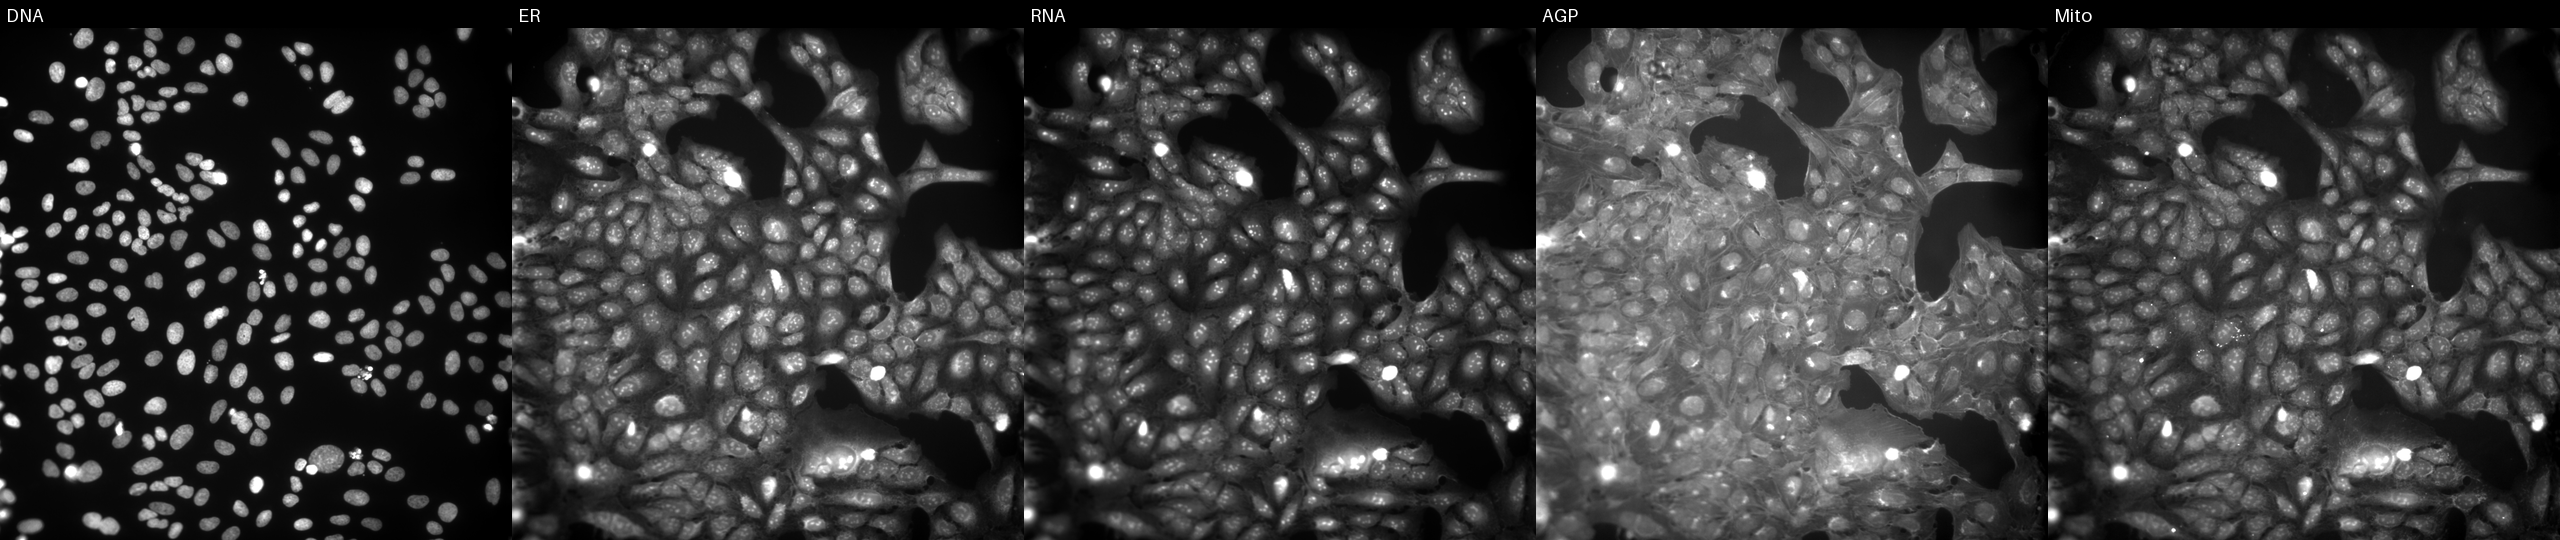
JUMP Cell Painting — COMPOUND plate. U2OS cells exposed to the positive-control compound TC-S-7004 (JUMP id JCP2022_012818). Channels (left→right): DNA (nuclei); ER (endoplasmic reticulum); RNA (nucleoli and cytoplasmic RNA); AGP (actin cytoskeleton, Golgi, and plasma membrane); Mito (mitochondria).